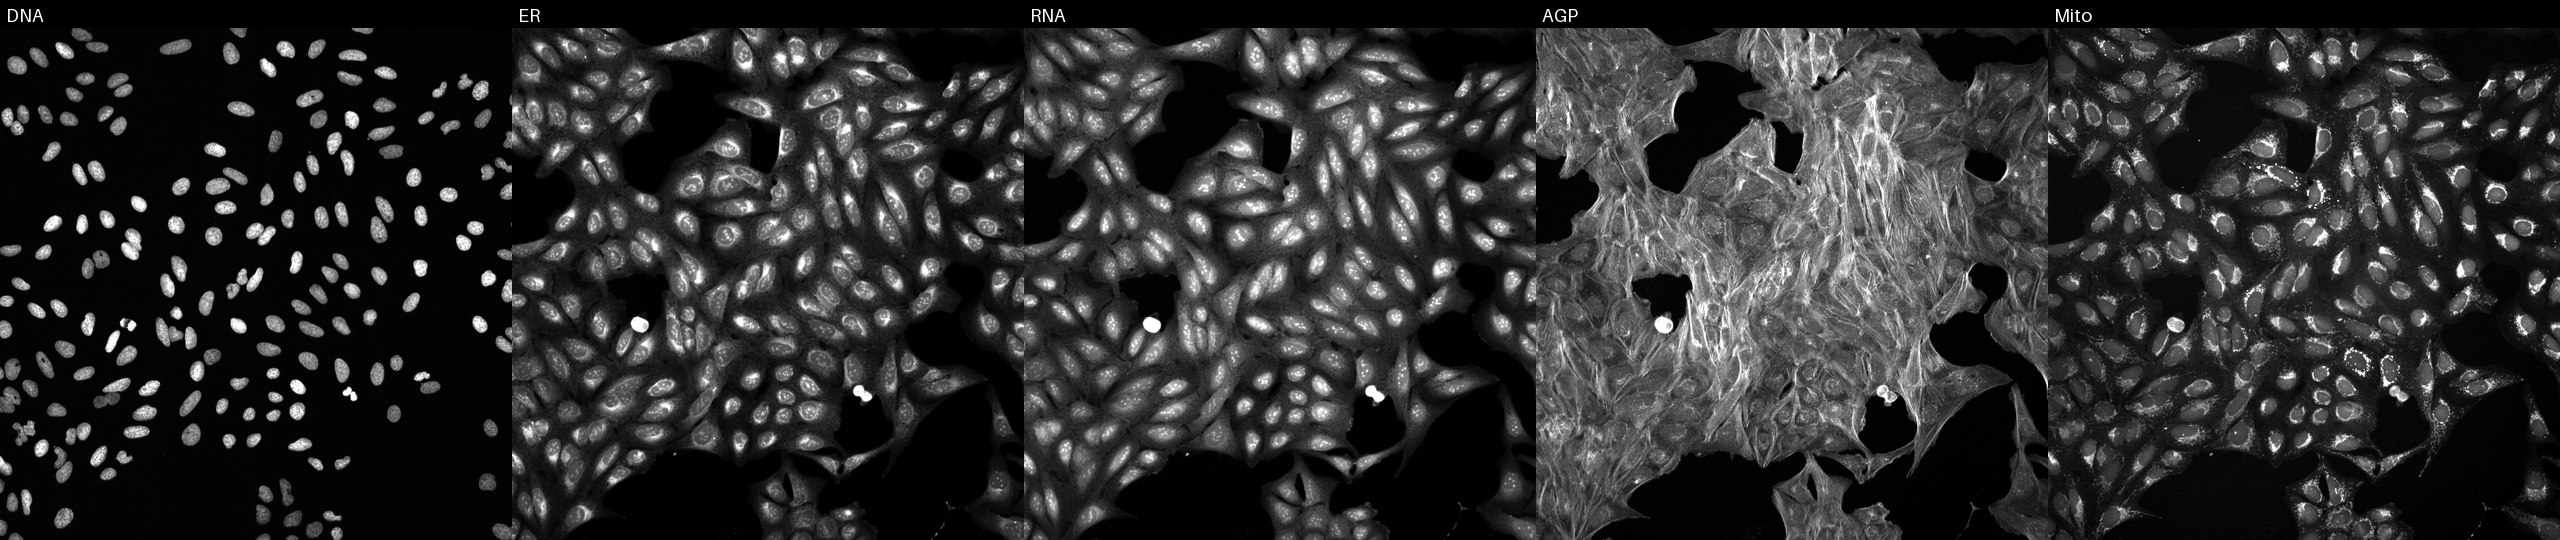
High-content fluorescence microscopy (Cell Painting). Cell line: U2OS. Perturbation: exposed to DMSO alone as a negative control (JUMP id JCP2022_033924). The five panels, left to right, show DNA, ER, RNA, AGP, and Mito.